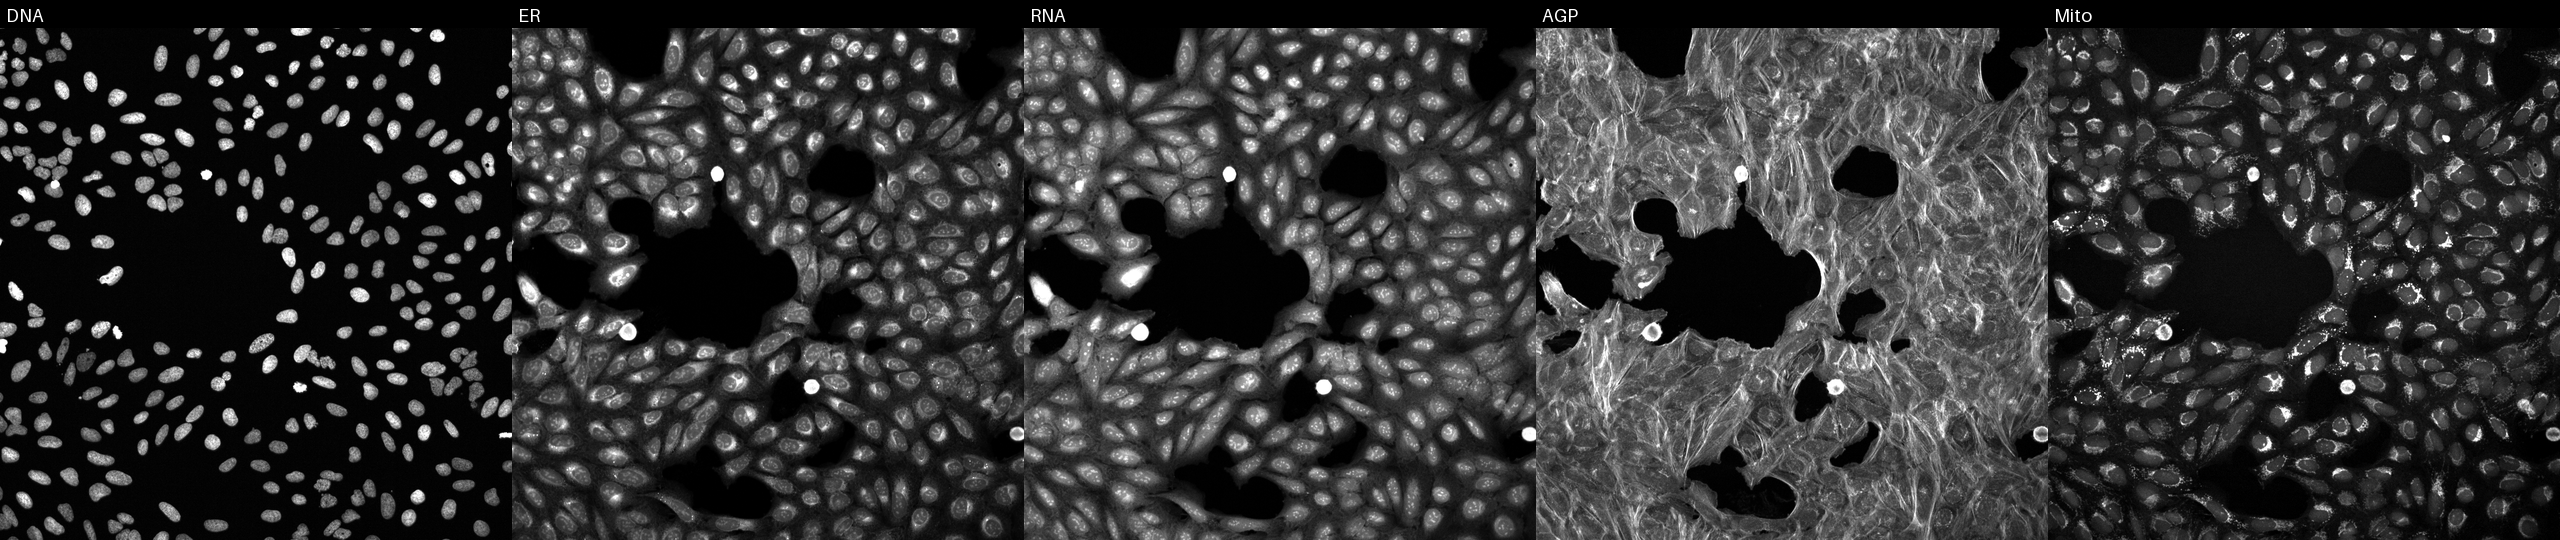
This image strip shows the five Cell Painting channels for a single field of U2OS cells treated with a small-molecule compound (JUMP id JCP2022_020718). Channels (left→right): DNA, ER, RNA, AGP, and Mito. Source 6, plate 110000293081, well E14.